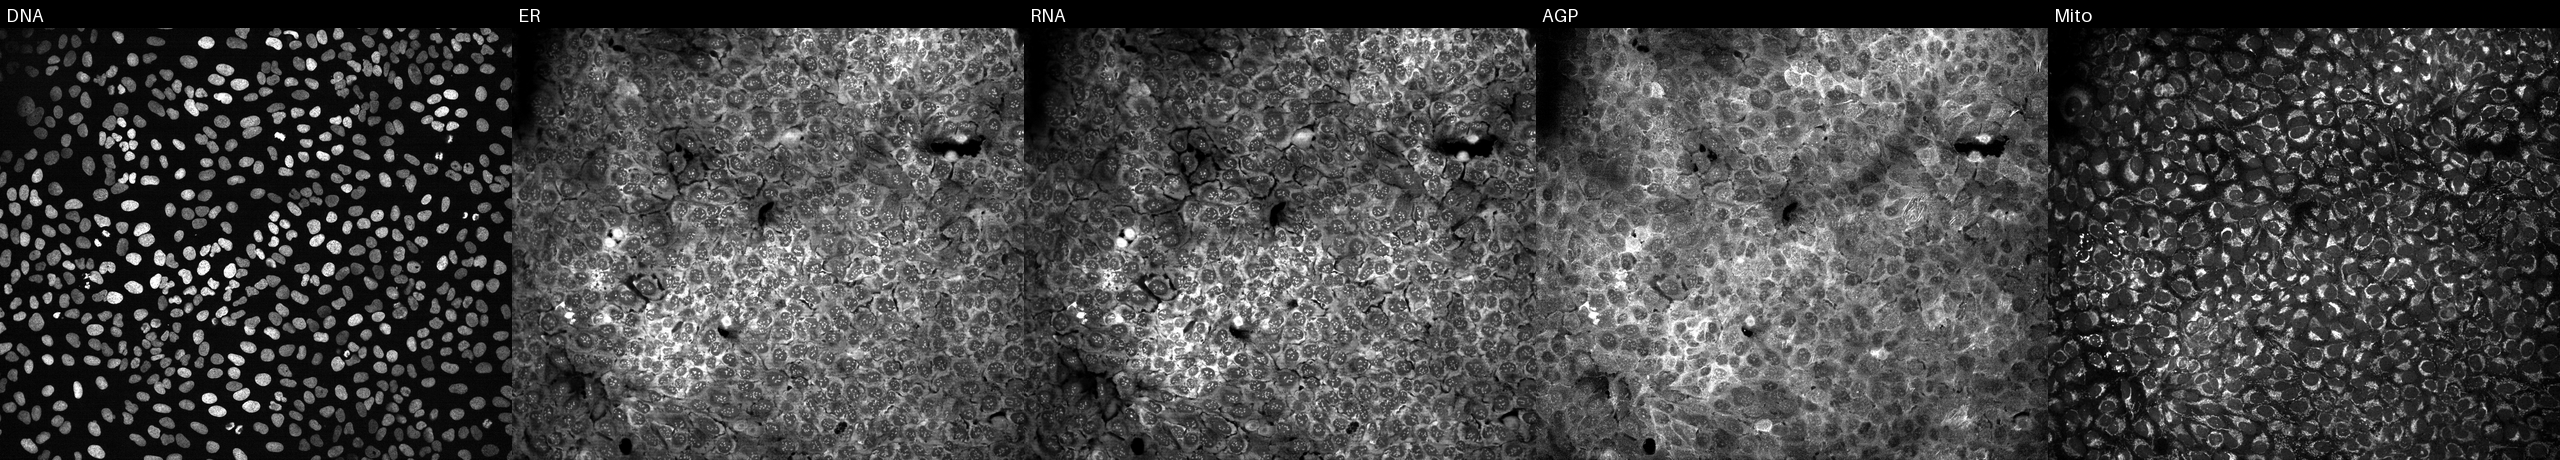
U2OS cells, Cell Painting assay, exposed to the positive-control compound dexamethasone. Panels show, left to right, Hoechst 33342, concanavalin A, SYTO 14, phalloidin and WGA, MitoTracker. Each panel is percentile-stretched 16-bit fluorescence. Source 13, plate CP-CC9-R3-01, well O24.